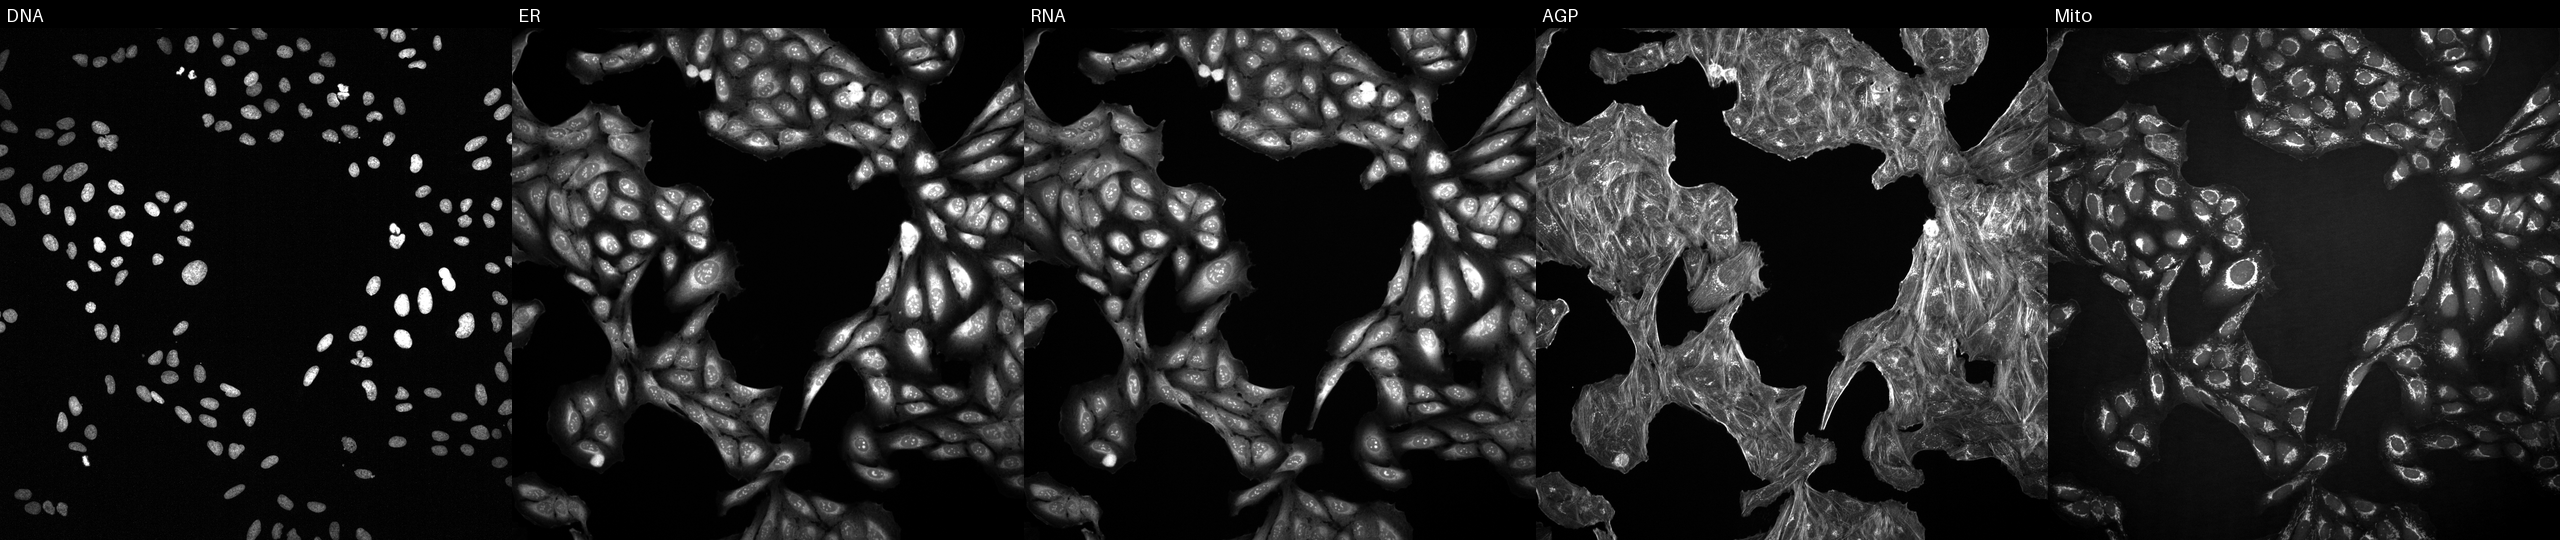
This image strip shows the five Cell Painting channels for a single field of U2OS cells perturbed with a small-molecule compound (InChIKey WHZKYTYMSOKKMN-UHFFFAOYSA-N). Panels show, left to right, DNA, ER, RNA, AGP, and Mito.